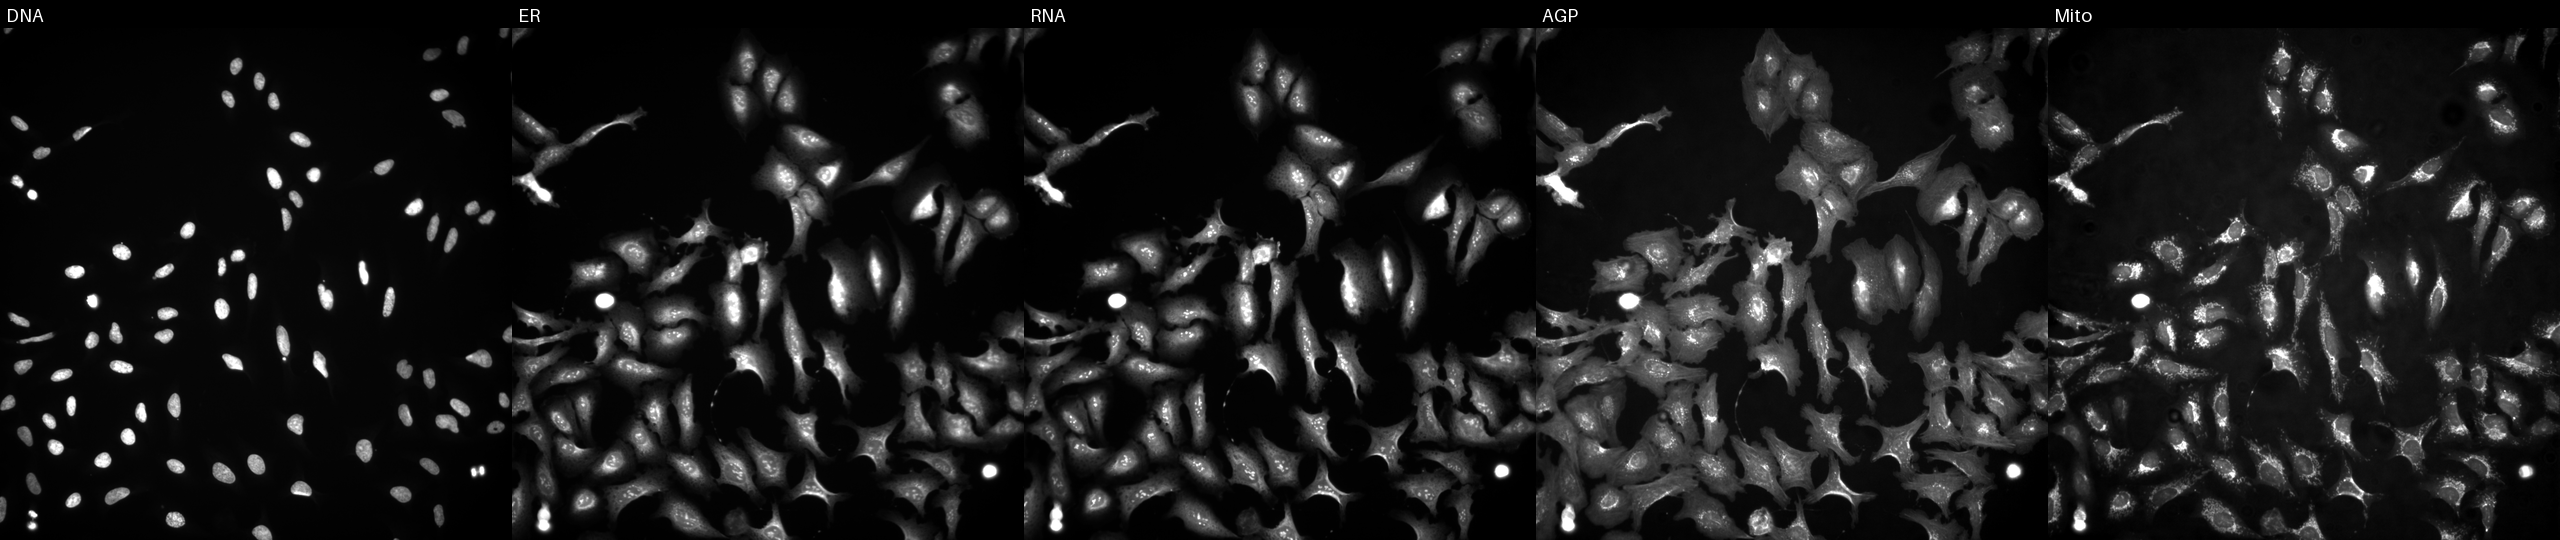
This image strip shows the five Cell Painting channels for a single field of U2OS cells with ERGIC3 overexpressed (ORF). The five panels, left to right, show DNA (nuclei); ER (endoplasmic reticulum); RNA (nucleoli and cytoplasmic RNA); AGP (actin cytoskeleton, Golgi, and plasma membrane); Mito (mitochondria).